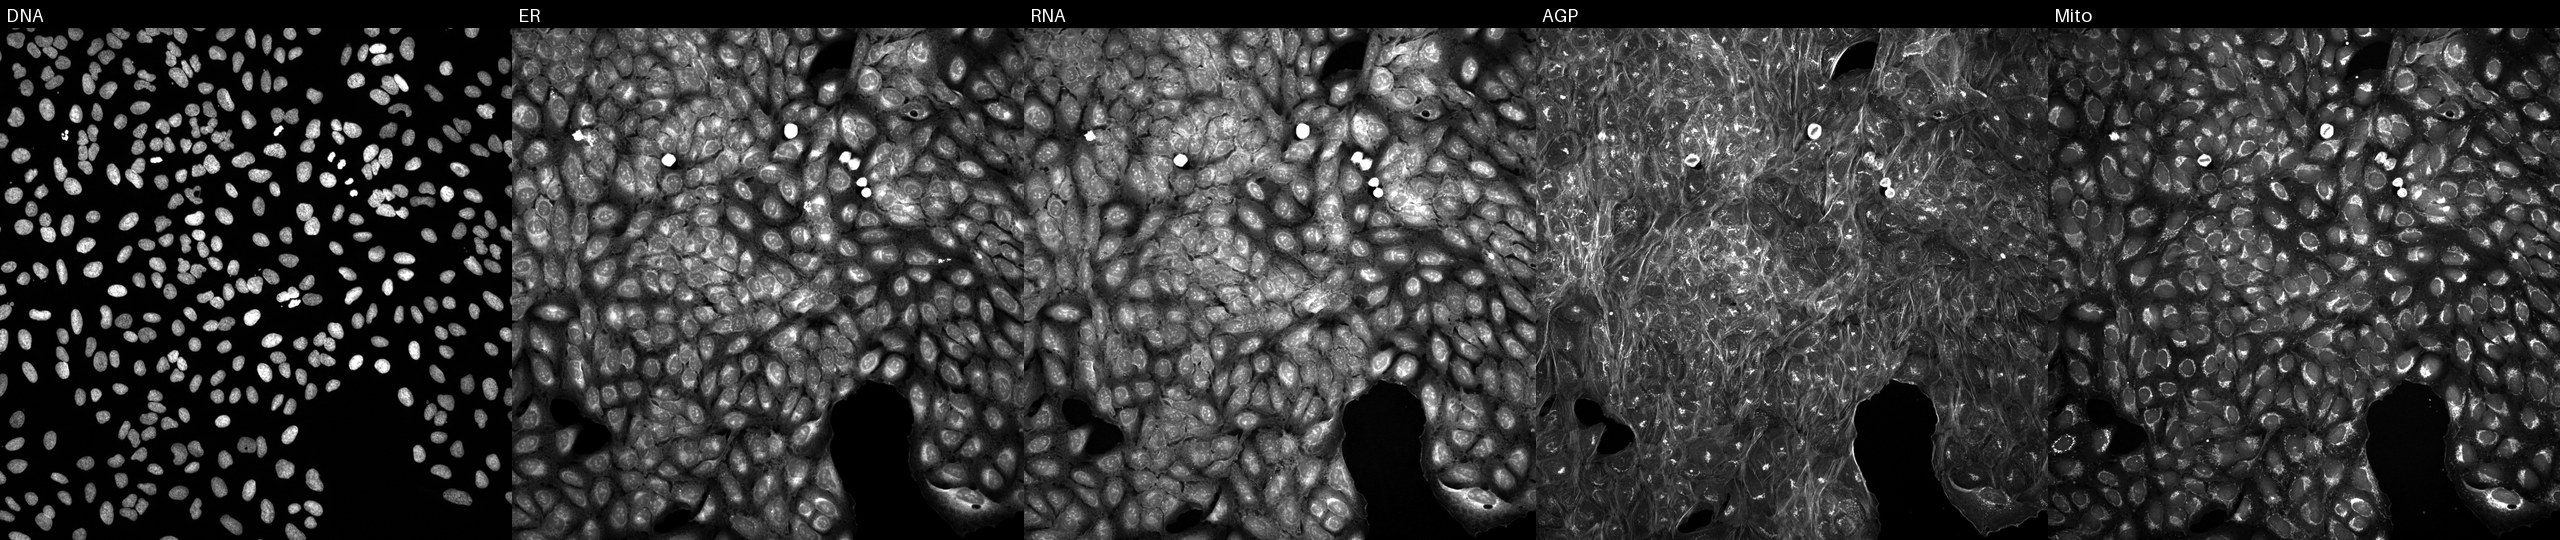
This image strip shows the five Cell Painting channels for a single field of U2OS cells perturbed with a small-molecule compound (InChIKey UIEATEWHFDRYRU-UHFFFAOYSA-N) (JUMP id JCP2022_089383). From left to right: DNA, ER, RNA, AGP, and Mito.